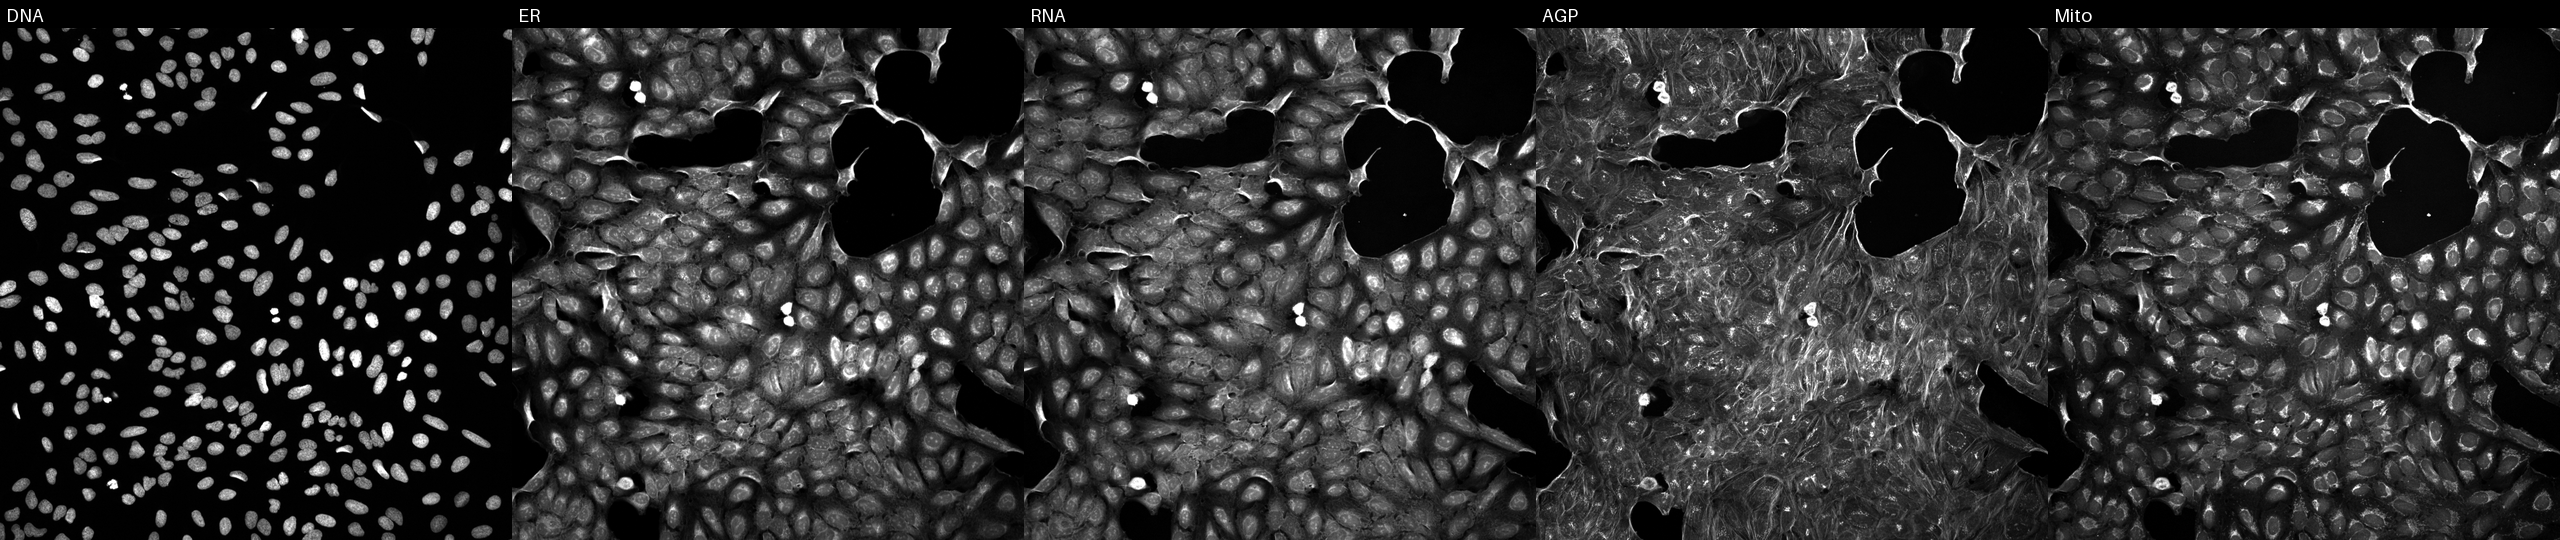
This image strip shows the five Cell Painting channels for a single field of U2OS cells treated with DMSO vehicle only (negative control). The five panels, left to right, show DNA (nuclei); ER (endoplasmic reticulum); RNA (nucleoli and cytoplasmic RNA); AGP (actin cytoskeleton, Golgi, and plasma membrane); Mito (mitochondria). Source 5, plate ACPJUM051, well O11.